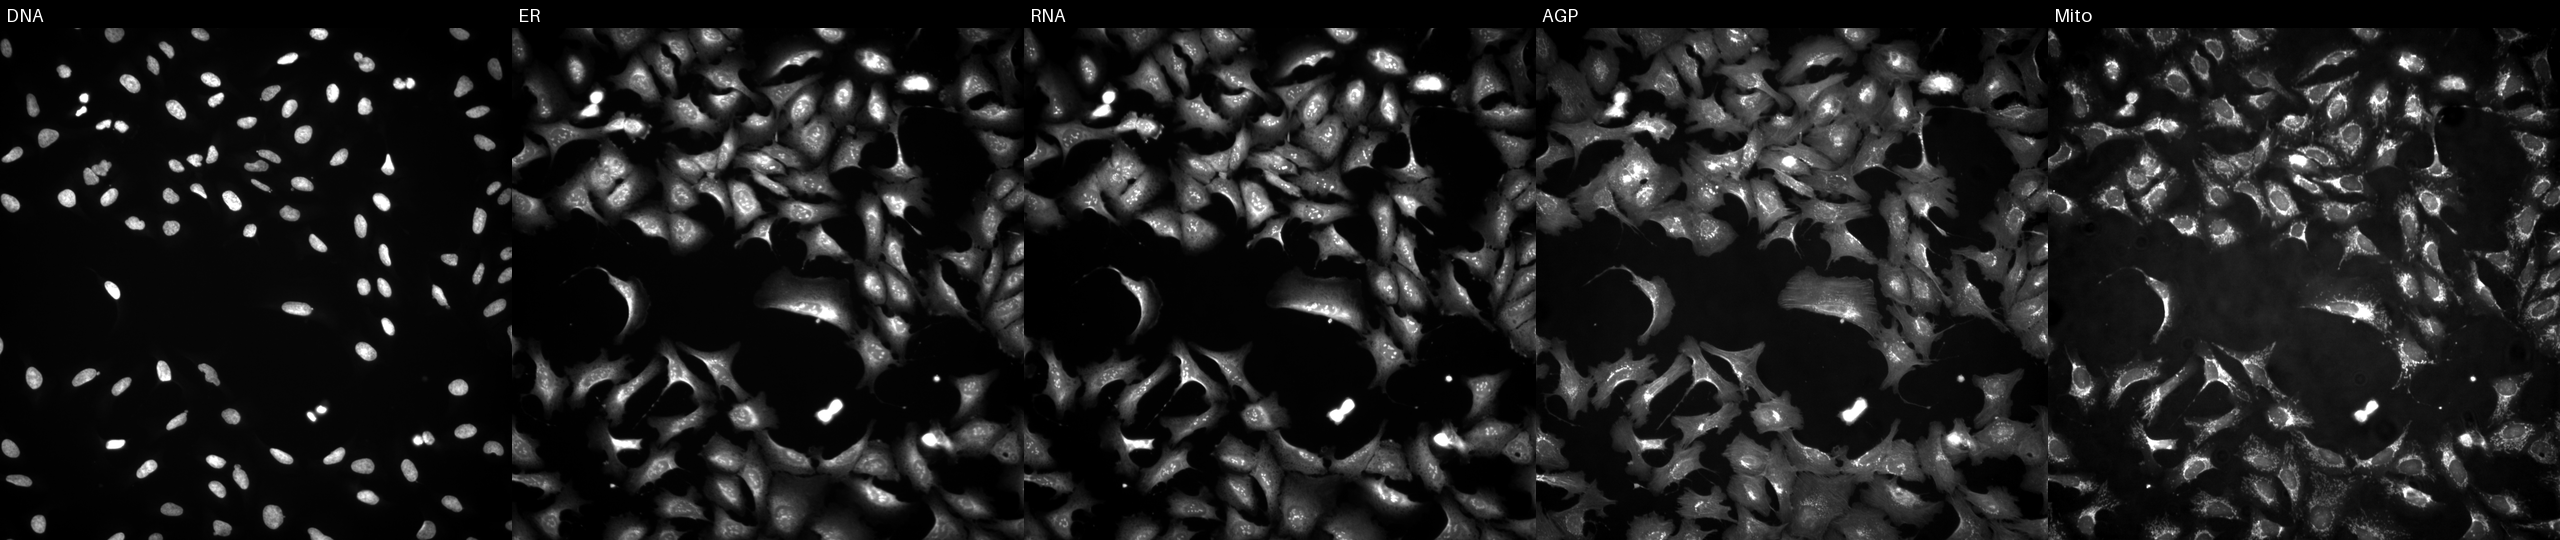
Panels show, left to right, DNA (nuclei); ER (endoplasmic reticulum); RNA (nucleoli and cytoplasmic RNA); AGP (actin cytoskeleton, Golgi, and plasma membrane); Mito (mitochondria). U2OS osteosarcoma cells transduced with an ORF construct for TMTC1. Cell Painting assay, JUMP-CP dataset.